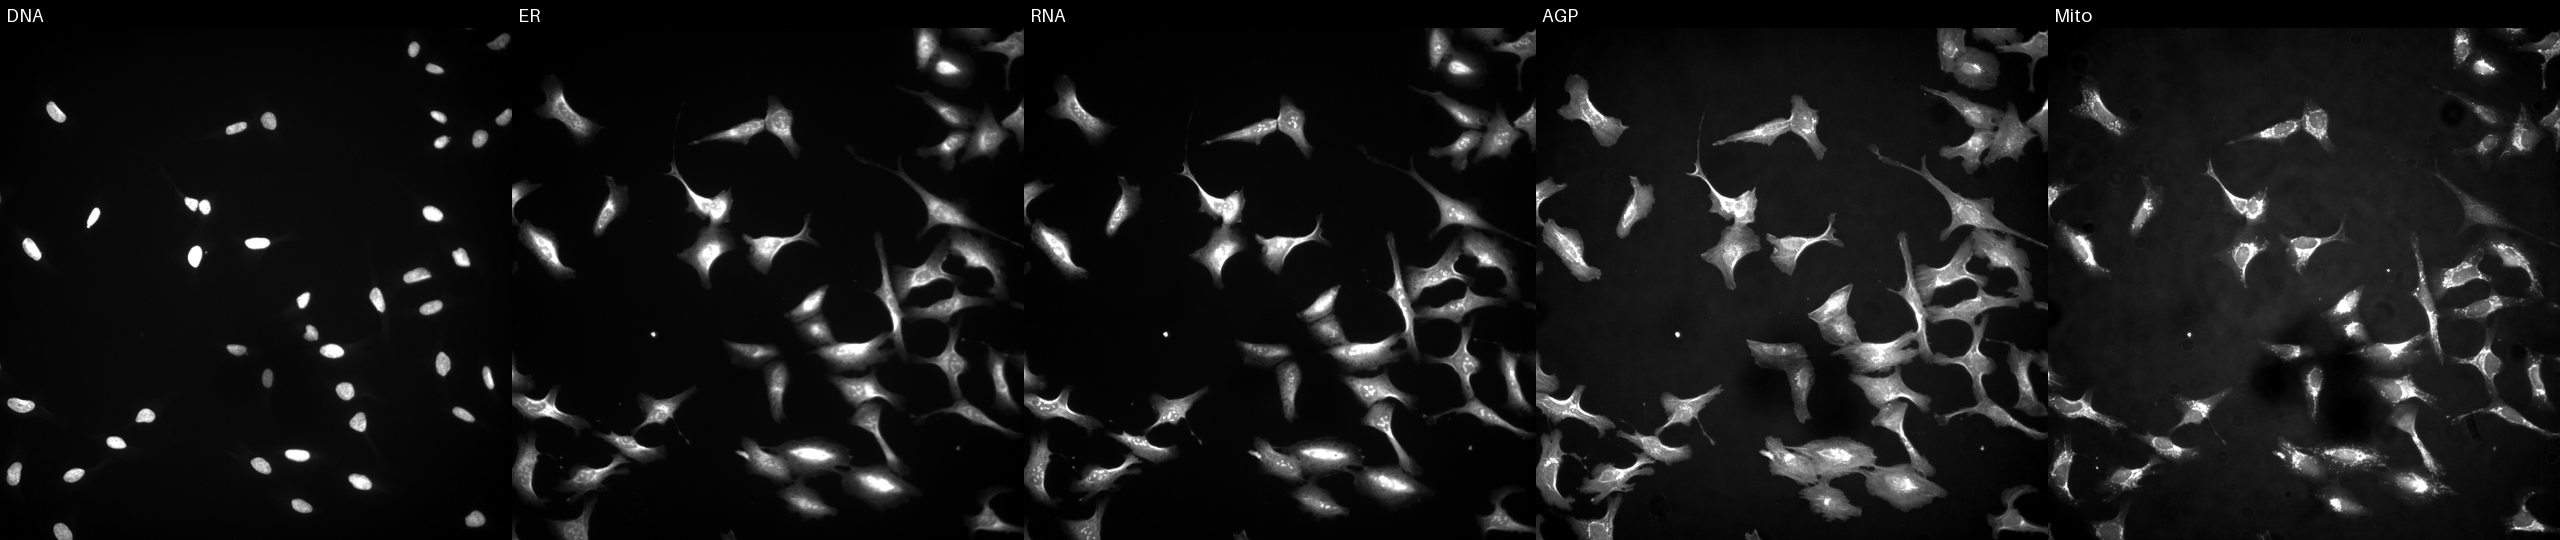
U2OS cells, Cell Painting assay, expressing eGFP (ORF positive control). Channels (left→right): Hoechst 33342, concanavalin A, SYTO 14, phalloidin and WGA, MitoTracker. Each panel is percentile-stretched 16-bit fluorescence.